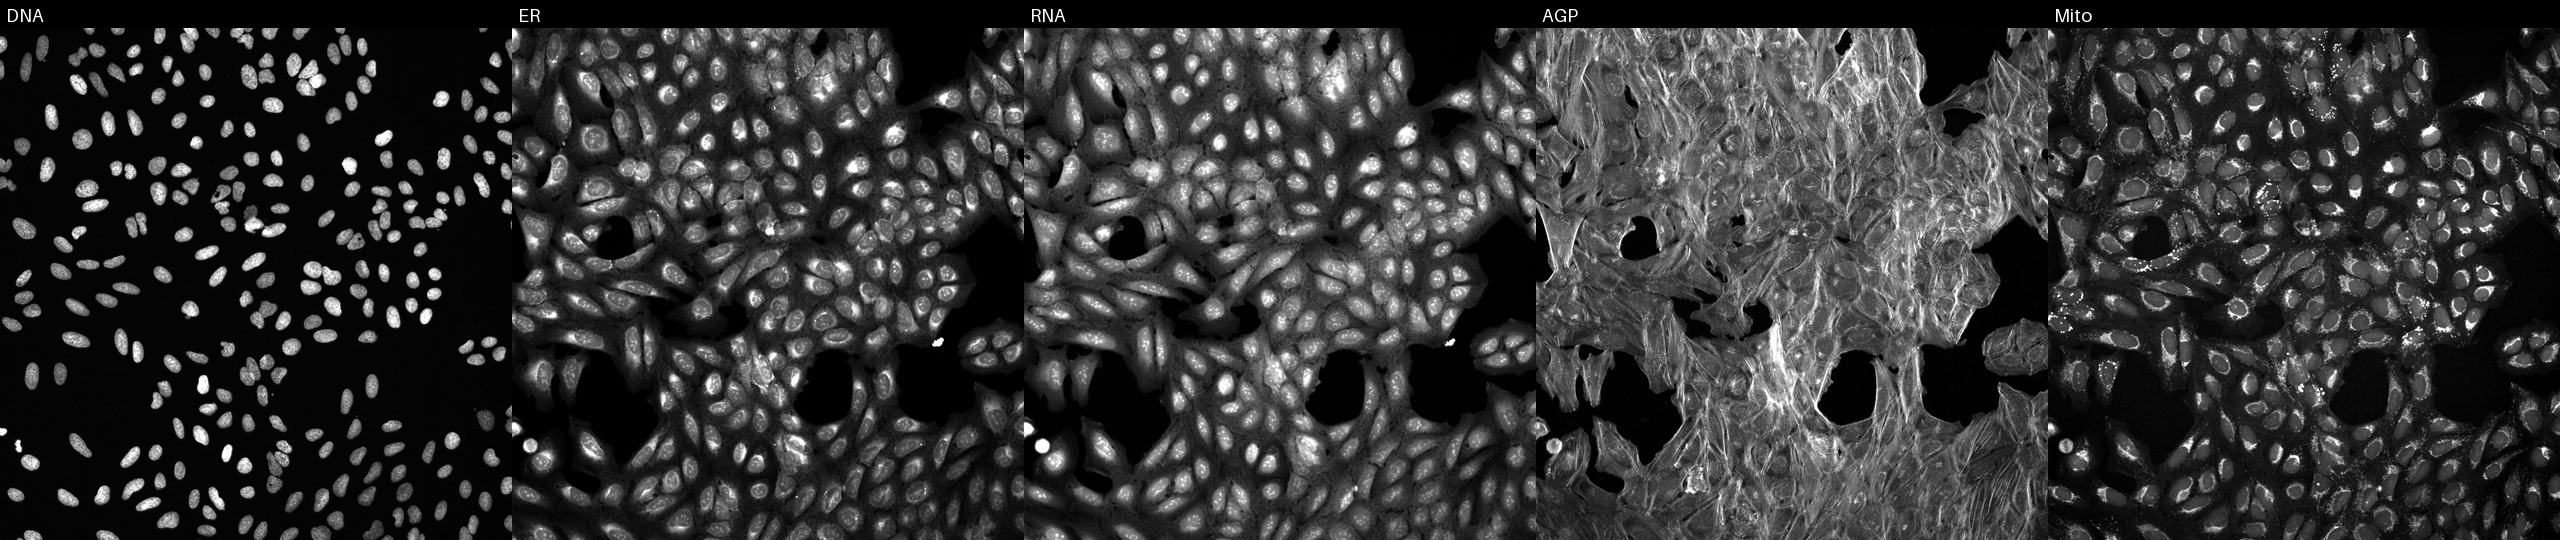
U2OS cells, Cell Painting assay, perturbed with a small-molecule compound (InChIKey PAPBZRMPFARLNT-UHFFFAOYSA-N) (JUMP id JCP2022_067338). Panels show, left to right, DNA (nuclei); ER (endoplasmic reticulum); RNA (nucleoli and cytoplasmic RNA); AGP (actin cytoskeleton, Golgi, and plasma membrane); Mito (mitochondria). Each panel is percentile-stretched 16-bit fluorescence.